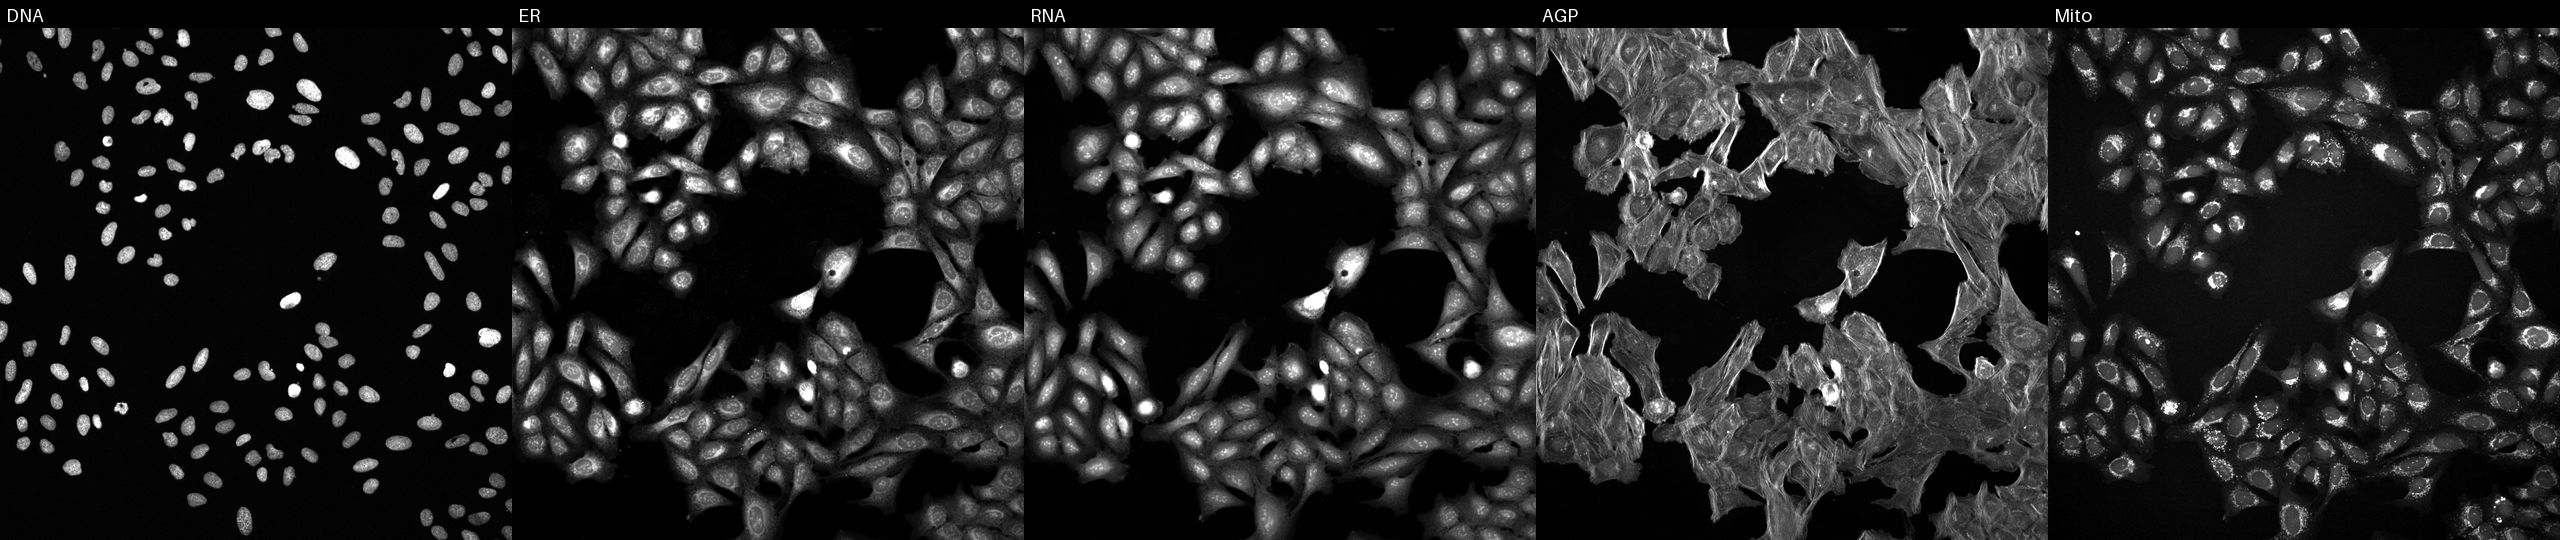
The five panels, left to right, show Hoechst 33342, concanavalin A, SYTO 14, phalloidin and WGA, MitoTracker. U2OS osteosarcoma cells perturbed with a small-molecule compound (InChIKey PMATZTZNYRCHOR-UHFFFAOYSA-N) (JUMP id JCP2022_069491). Cell Painting assay, JUMP-CP dataset.